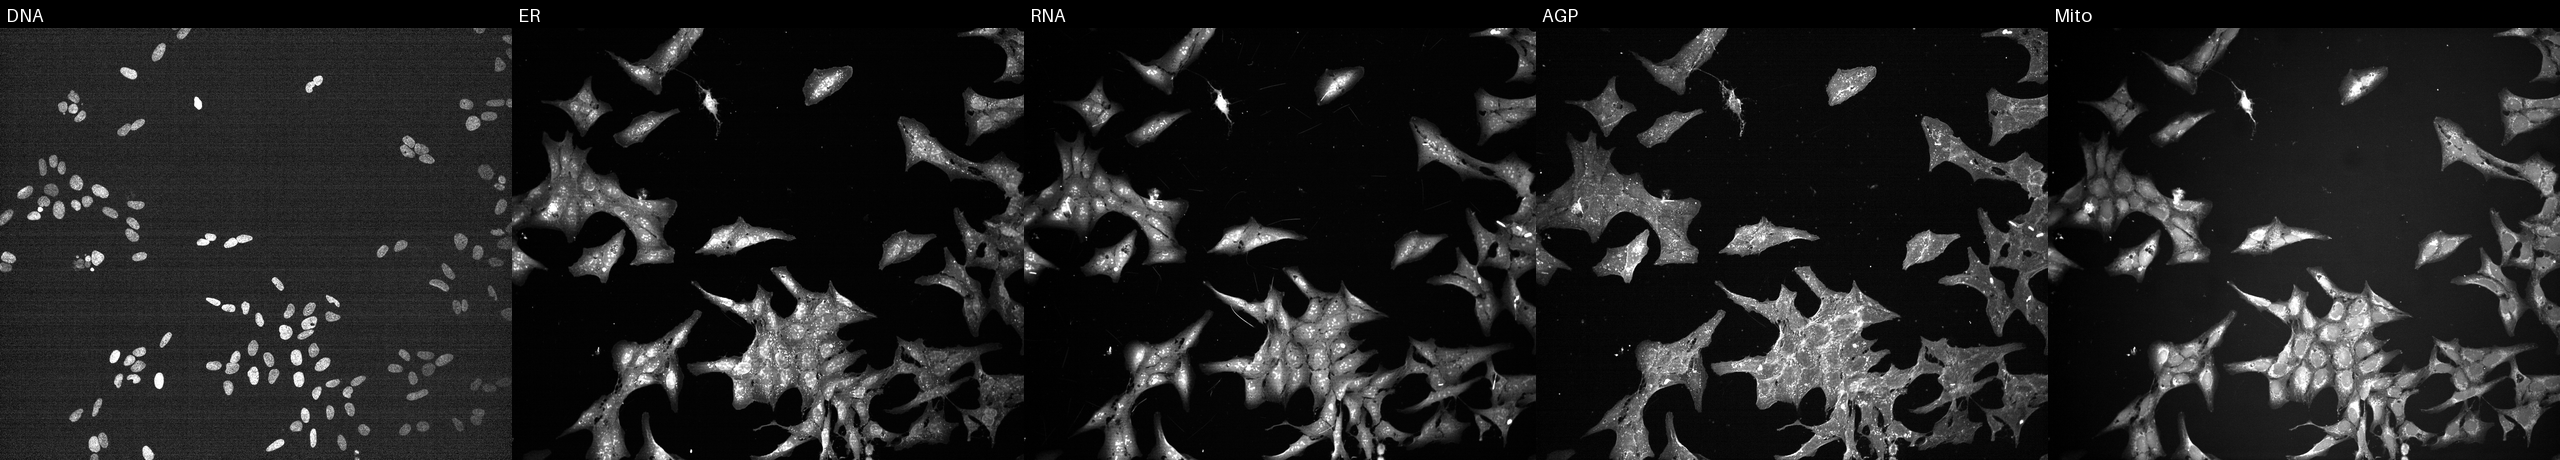
JUMP Cell Painting — TARGET2 plate. U2OS cells exposed to a small-molecule compound (InChIKey KAJXOWFGKYKMMZ-UHFFFAOYSA-N) (JUMP id JCP2022_043287). The five panels, left to right, show Hoechst 33342, concanavalin A, SYTO 14, phalloidin and WGA, MitoTracker.